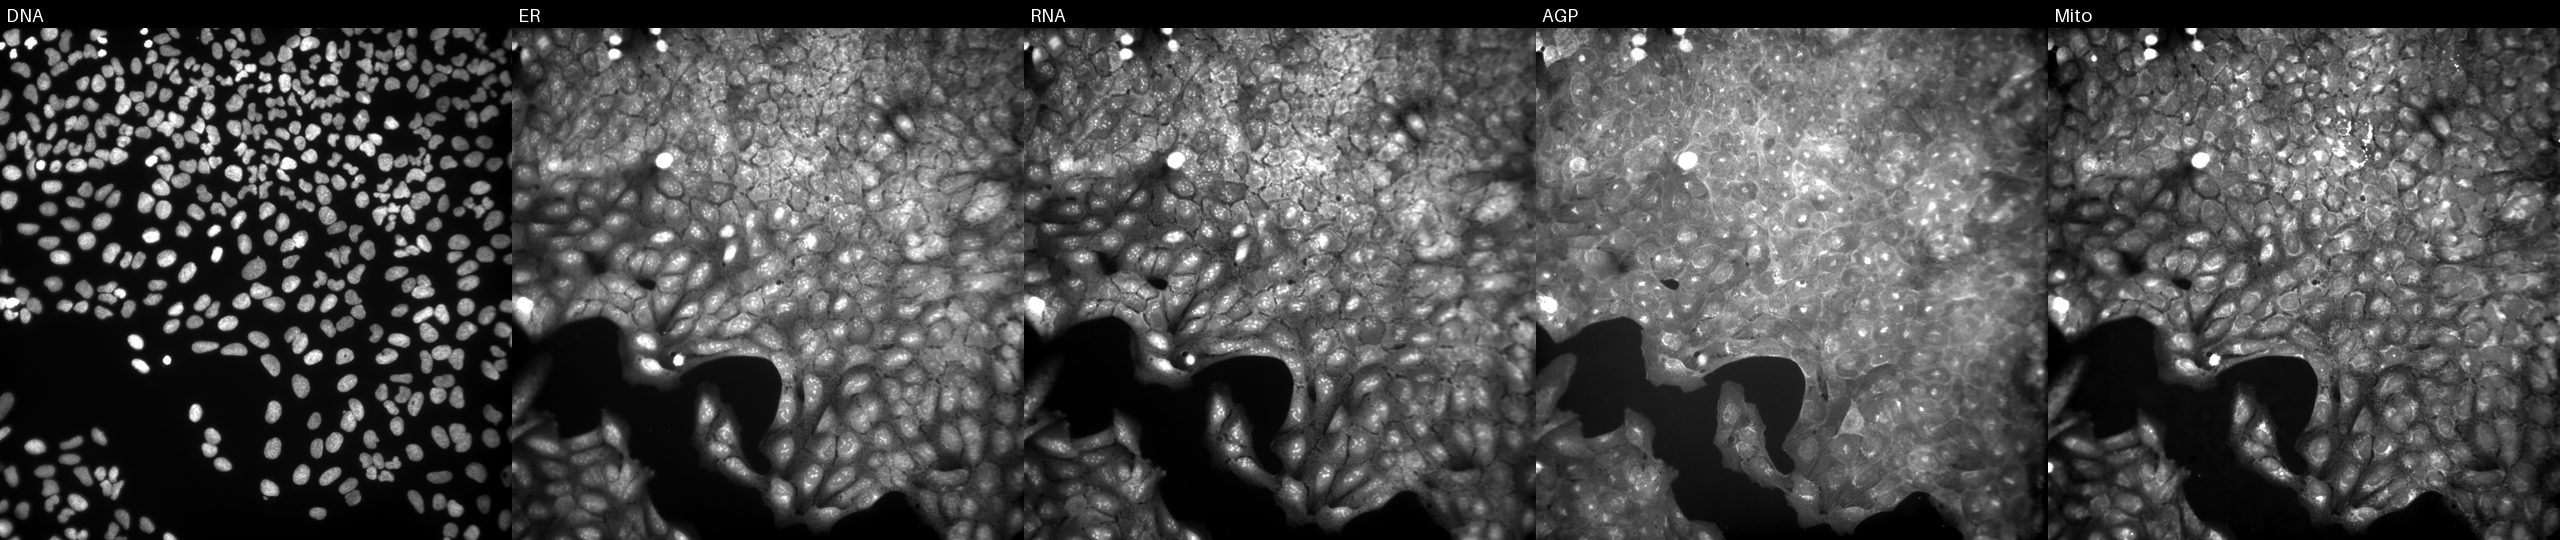
JUMP Cell Painting — COMPOUND plate. U2OS cells exposed to a small-molecule compound (InChIKey OPNJLVQSNITTMX-UHFFFAOYSA-N) (JUMP id JCP2022_065309). From left to right: Hoechst 33342, concanavalin A, SYTO 14, phalloidin and WGA, MitoTracker. Source 9, plate GR00003382, well G45.